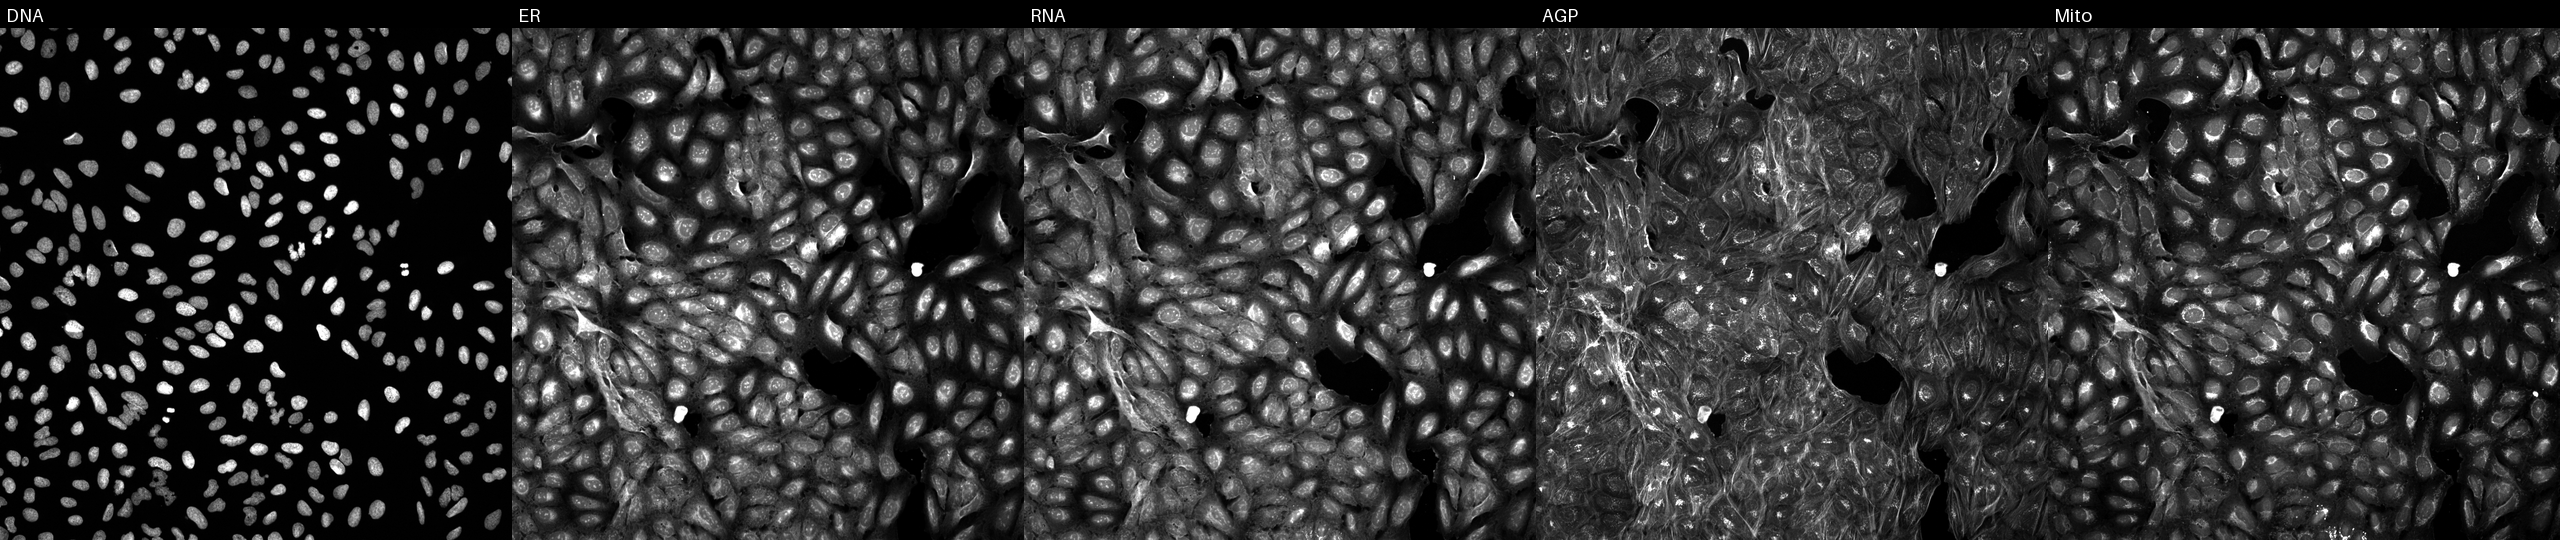
Panels show, left to right, DNA, ER, RNA, AGP, and Mito. U2OS osteosarcoma cells exposed to a small-molecule compound (InChIKey TWASLVOISDSQIJ-UHFFFAOYSA-N). Cell Painting assay, JUMP-CP dataset.